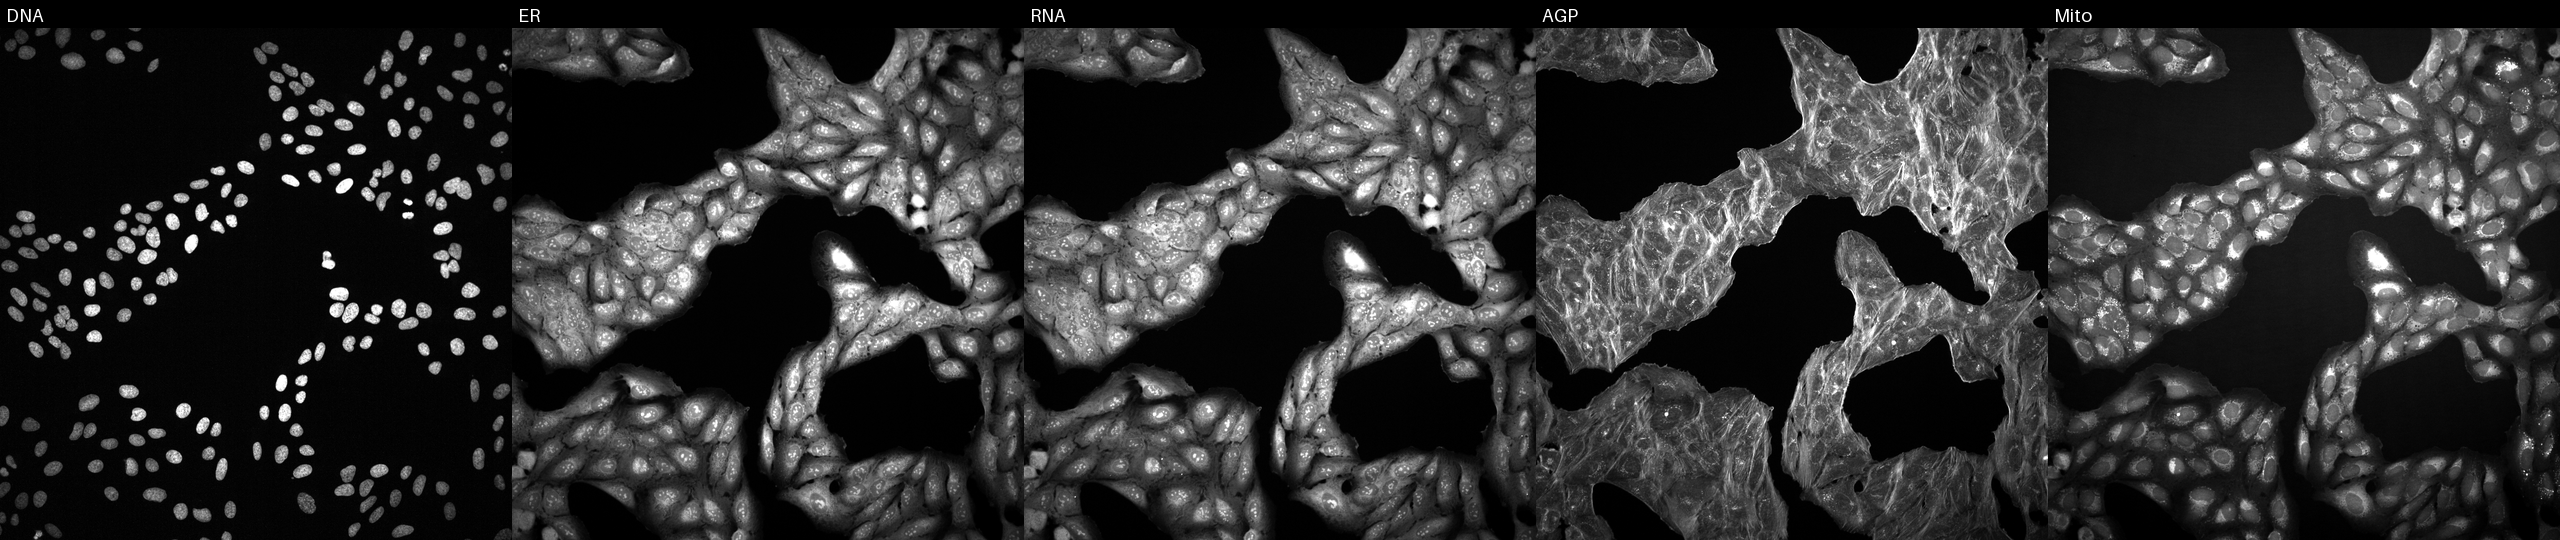
Five-channel Cell Painting image of U2OS cells exposed to a small-molecule compound [SMILES: Cc1ccc(NC(=O)Nc2cc(C(F)(F)F)ccc2F)cc1Nc1ccc2c(c1)=NC(=O)C=2Cc1ccc[nH]1]. Panels show, left to right, Hoechst 33342, concanavalin A, SYTO 14, phalloidin and WGA, MitoTracker. Source 2, plate 1053597936, well P23.